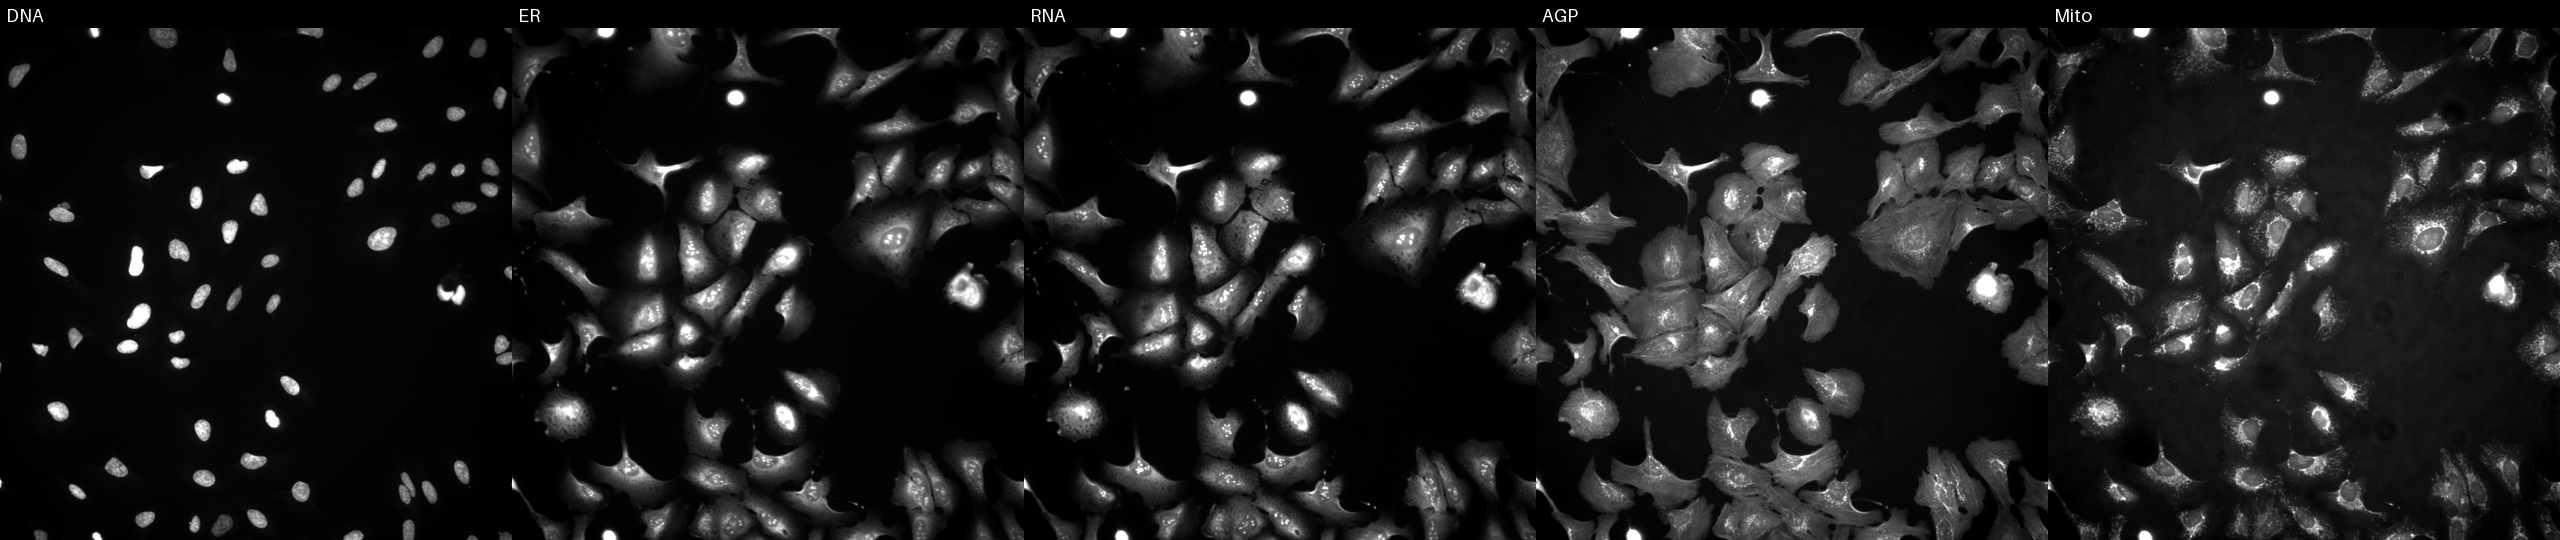
U2OS cells, Cell Painting assay, with RAD51AP1 overexpressed (ORF) (JUMP id JCP2022_910752). Channels (left→right): DNA, ER, RNA, AGP, and Mito. Each panel is percentile-stretched 16-bit fluorescence. Source 4, plate BR00124784, well E11.